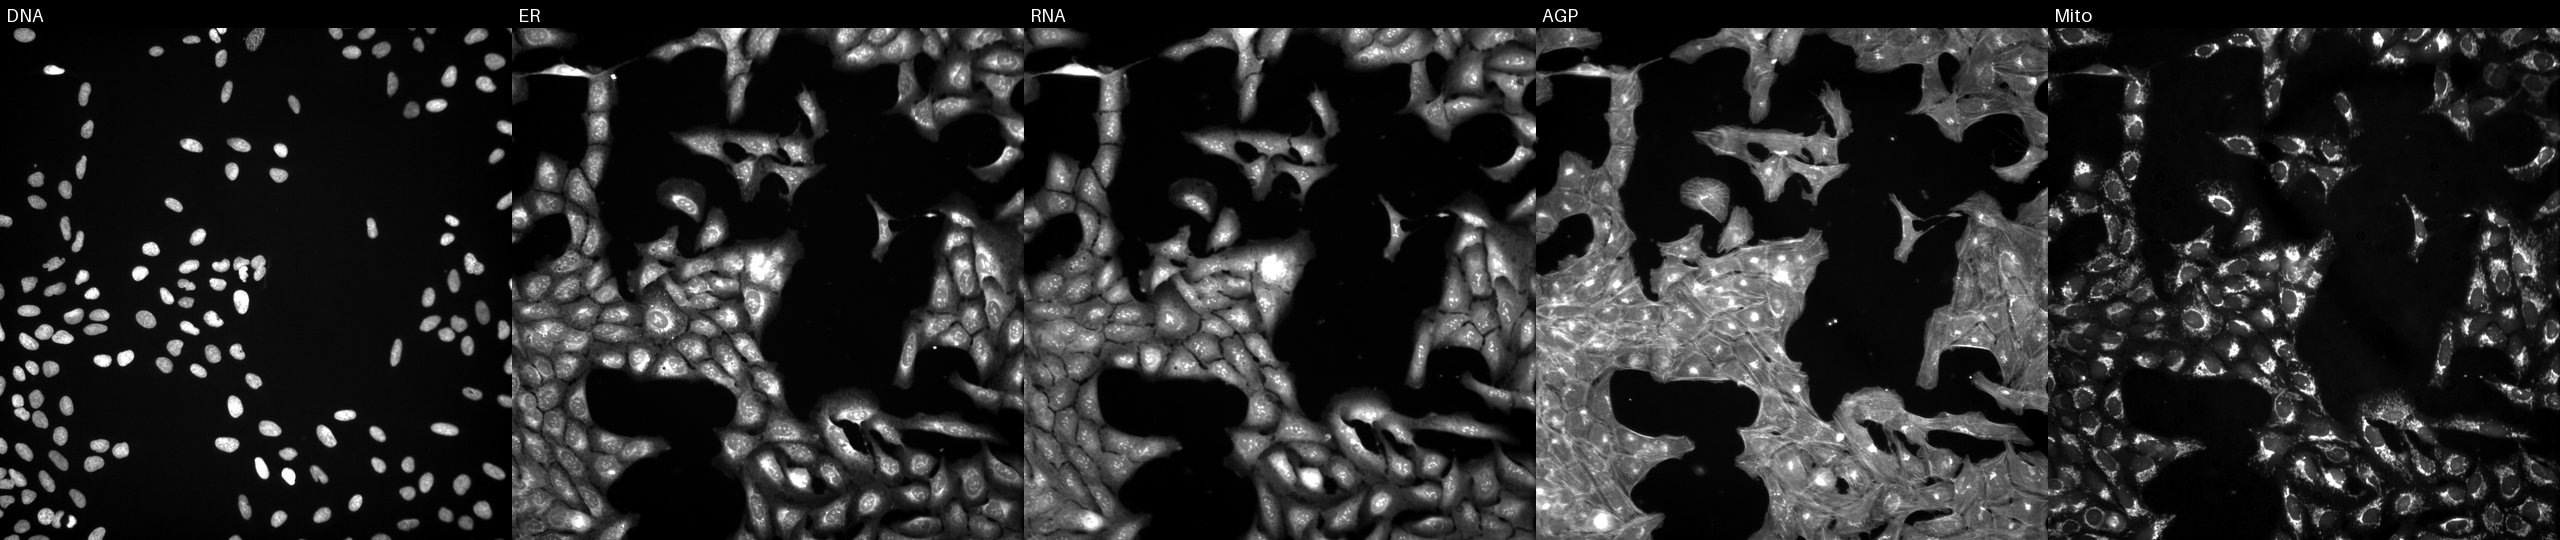
Five-channel Cell Painting image of U2OS cells treated with dexamethasone (positive-control compound) (JUMP id JCP2022_025848). From left to right: Hoechst 33342, concanavalin A, SYTO 14, phalloidin and WGA, MitoTracker.